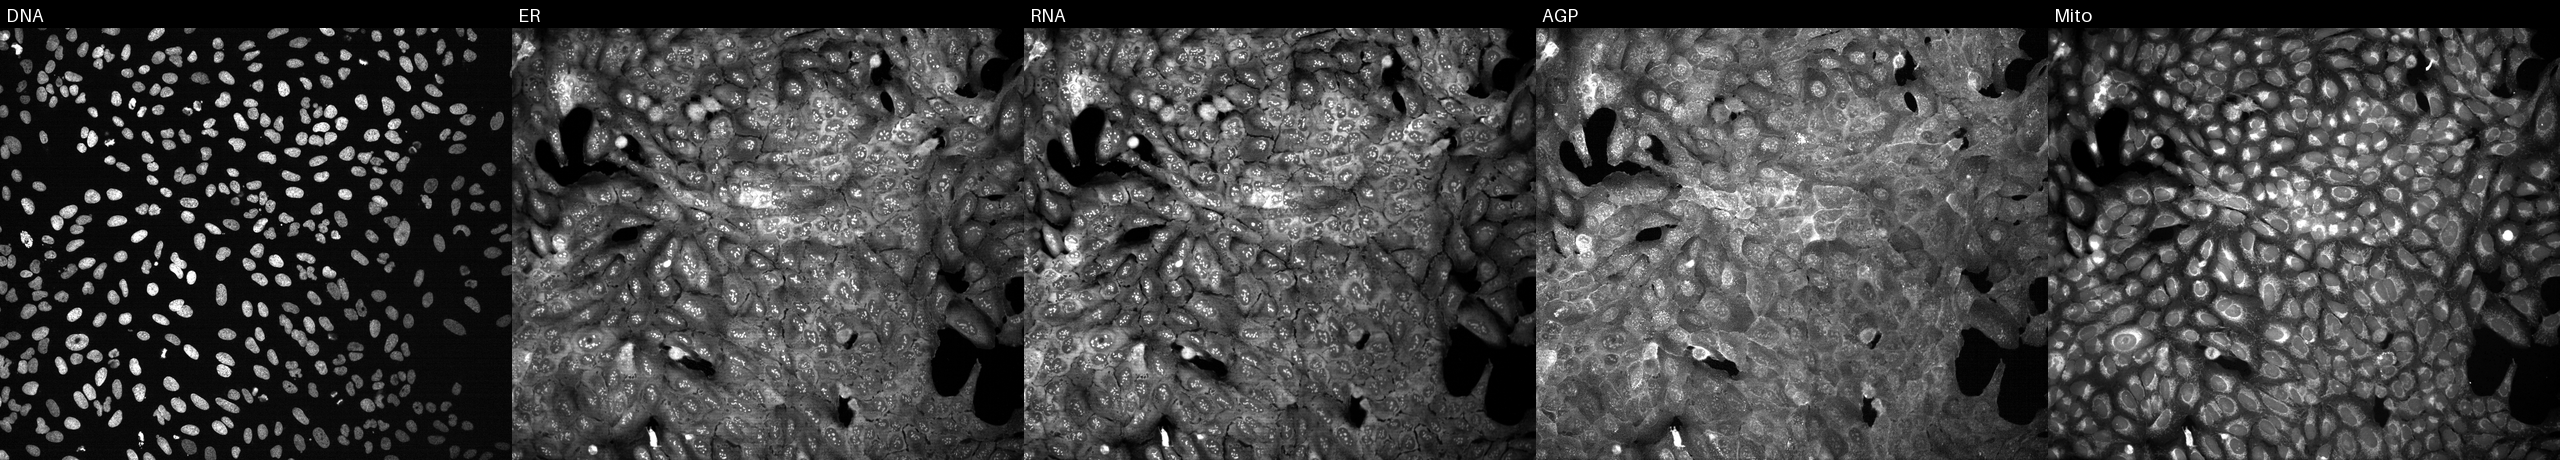
U2OS cells, Cell Painting assay, following CRISPR knockout of RAB2B (JUMP id JCP2022_805760). The five panels, left to right, show Hoechst 33342, concanavalin A, SYTO 14, phalloidin and WGA, MitoTracker. Each panel is percentile-stretched 16-bit fluorescence.